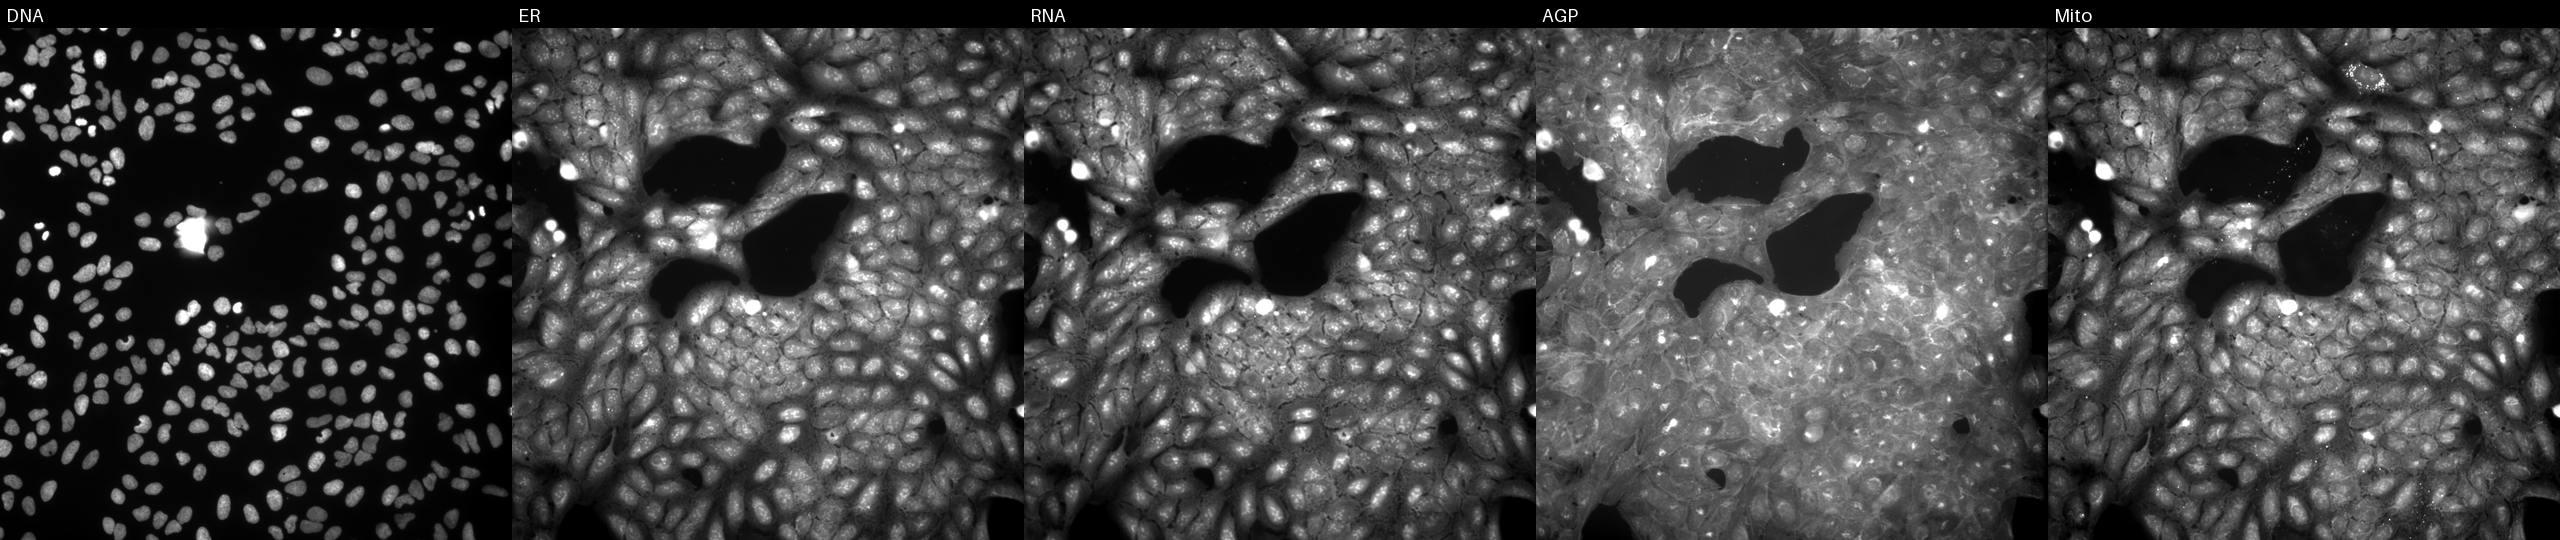
Five-channel Cell Painting image of U2OS cells exposed to a small-molecule compound [SMILES: Cc1nc2ccccc2n1CC(=O)c1ccccc1] (JUMP id JCP2022_049415). The five panels, left to right, show Hoechst 33342, concanavalin A, SYTO 14, phalloidin and WGA, MitoTracker.